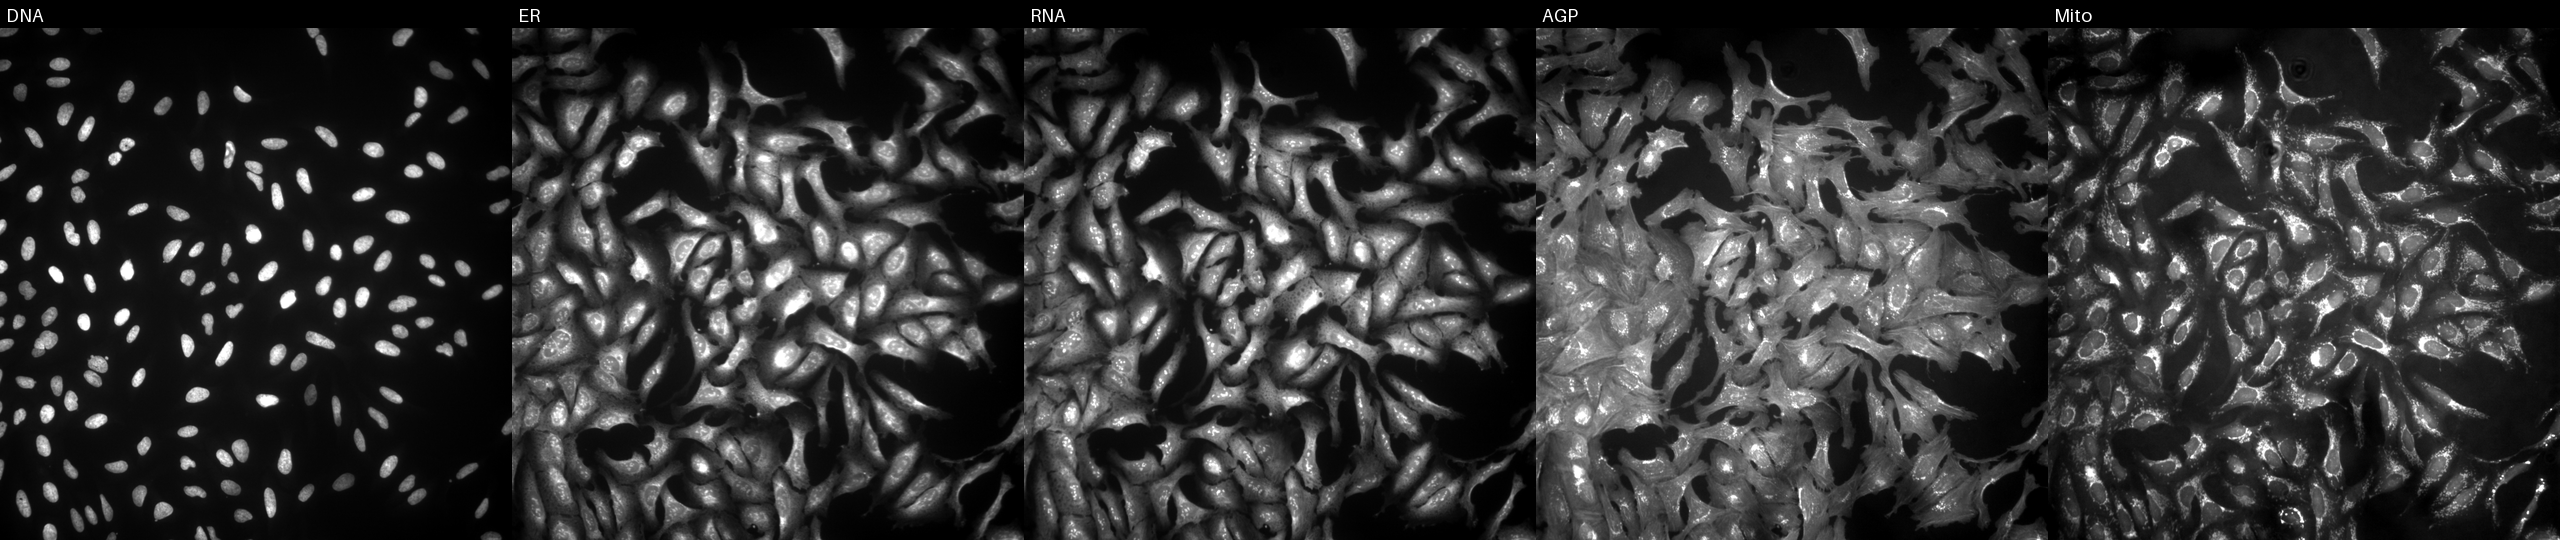
Panels show, left to right, Hoechst 33342, concanavalin A, SYTO 14, phalloidin and WGA, MitoTracker. U2OS osteosarcoma cells with DUSP10 overexpressed (ORF) (JUMP id JCP2022_902481). Cell Painting assay, JUMP-CP dataset. Source 4, plate BR00123506, well F19.